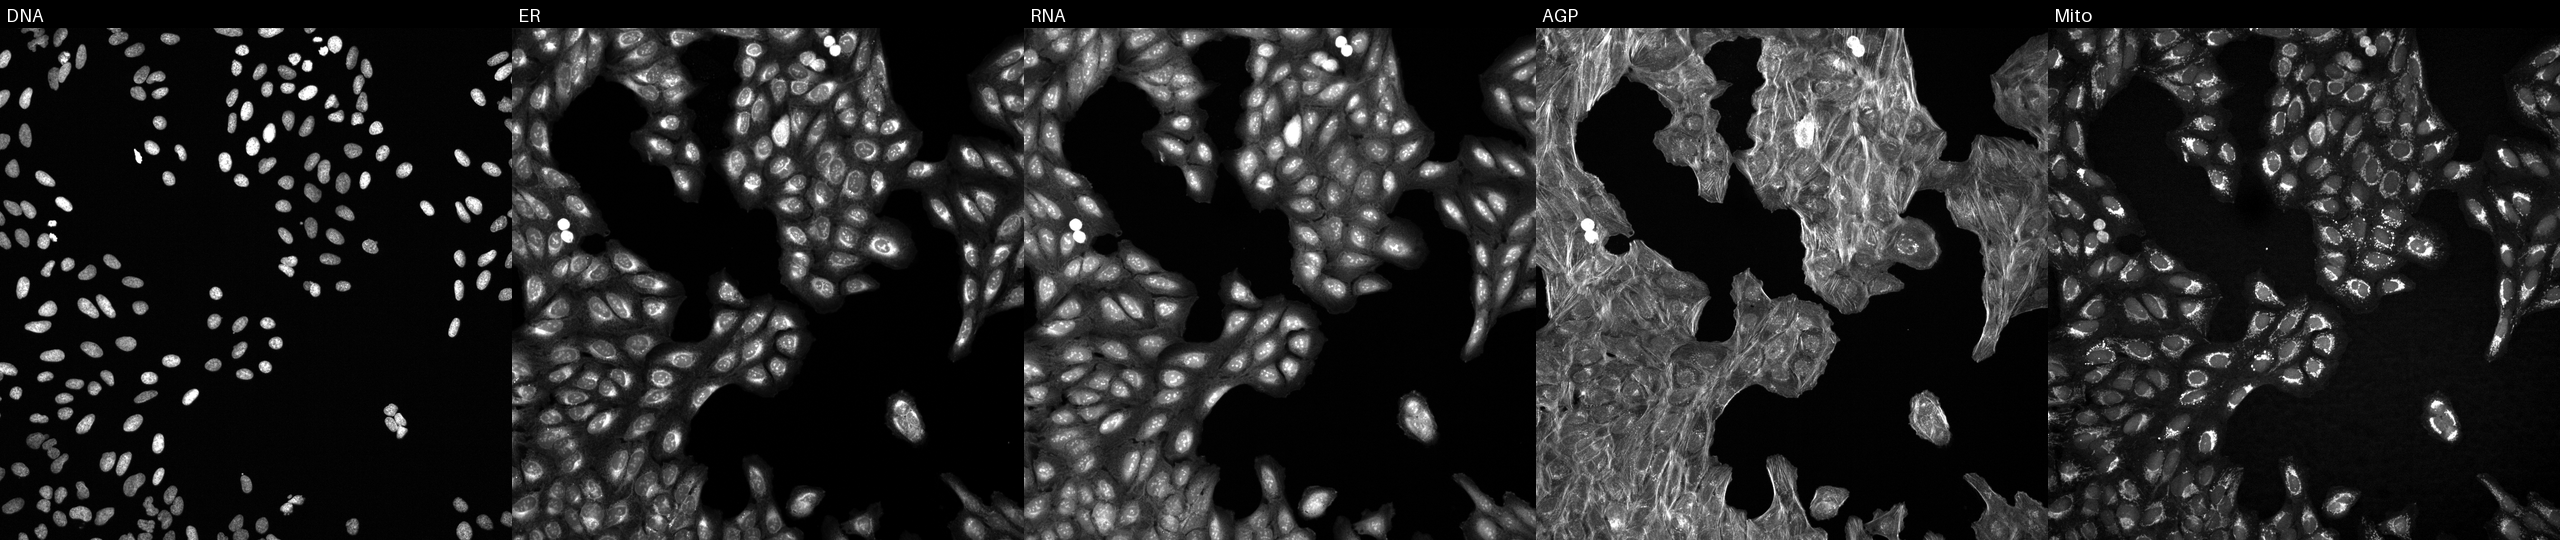
The five panels, left to right, show Hoechst 33342, concanavalin A, SYTO 14, phalloidin and WGA, MitoTracker. U2OS osteosarcoma cells exposed to a small-molecule compound (InChIKey JANPDXMJMDBSHE-UHFFFAOYSA-N) [SMILES: Cc1cc(-c2ccc(S(=O)(=O)Nc3cccc(Br)c3)cc2)on1] (JUMP id JCP2022_038528). Cell Painting assay, JUMP-CP dataset.